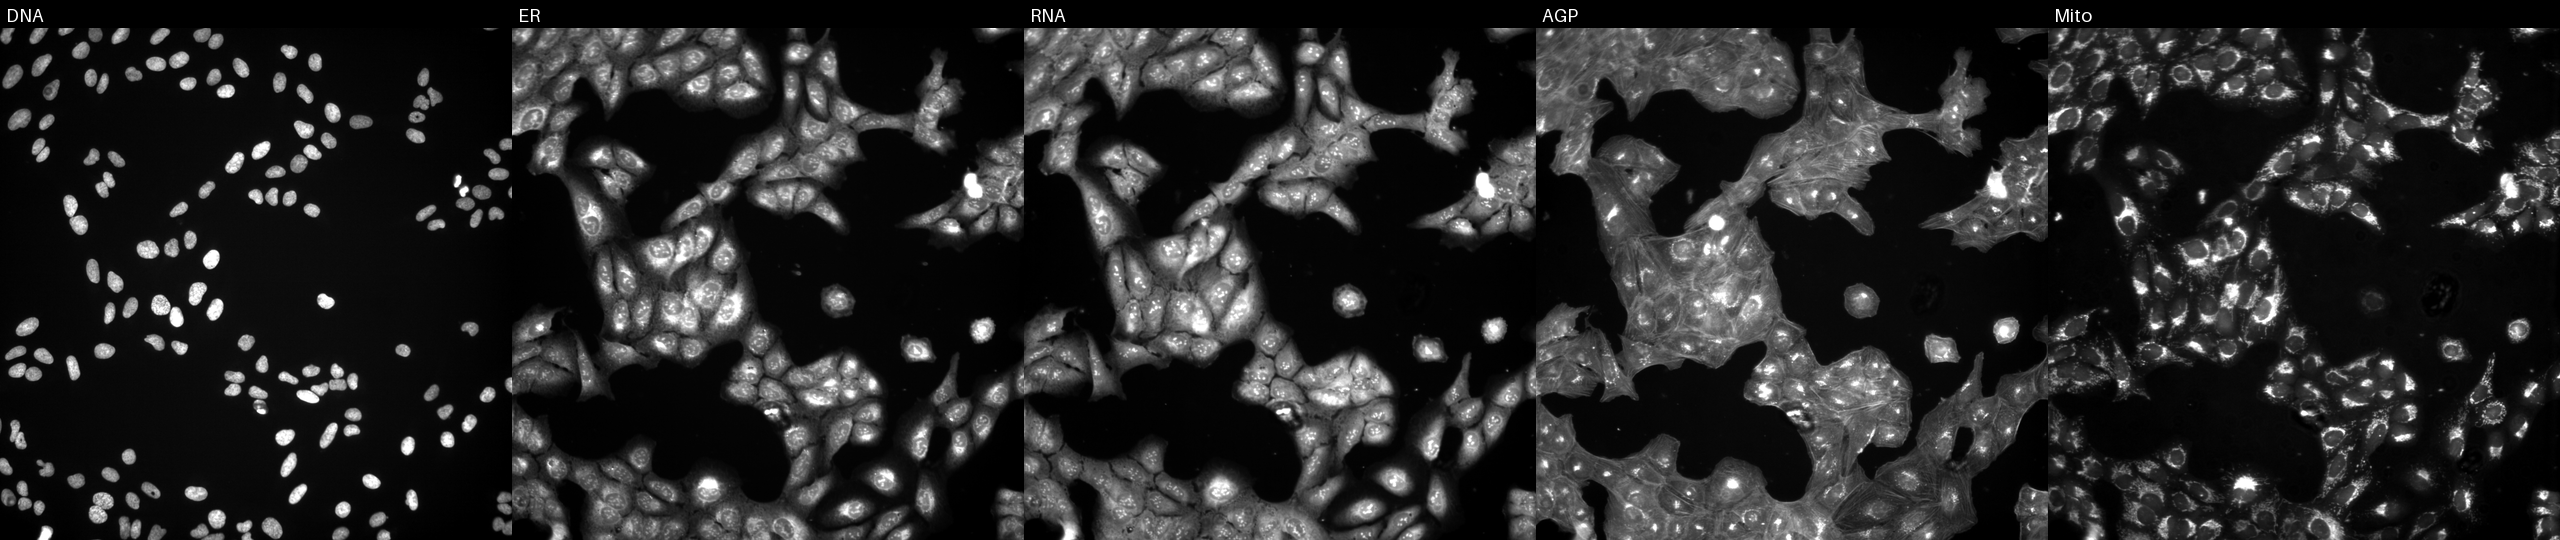
High-content fluorescence microscopy (Cell Painting). Cell line: U2OS. Perturbation: in an empty control well (no perturbation). Panels show, left to right, Hoechst 33342, concanavalin A, SYTO 14, phalloidin and WGA, MitoTracker.